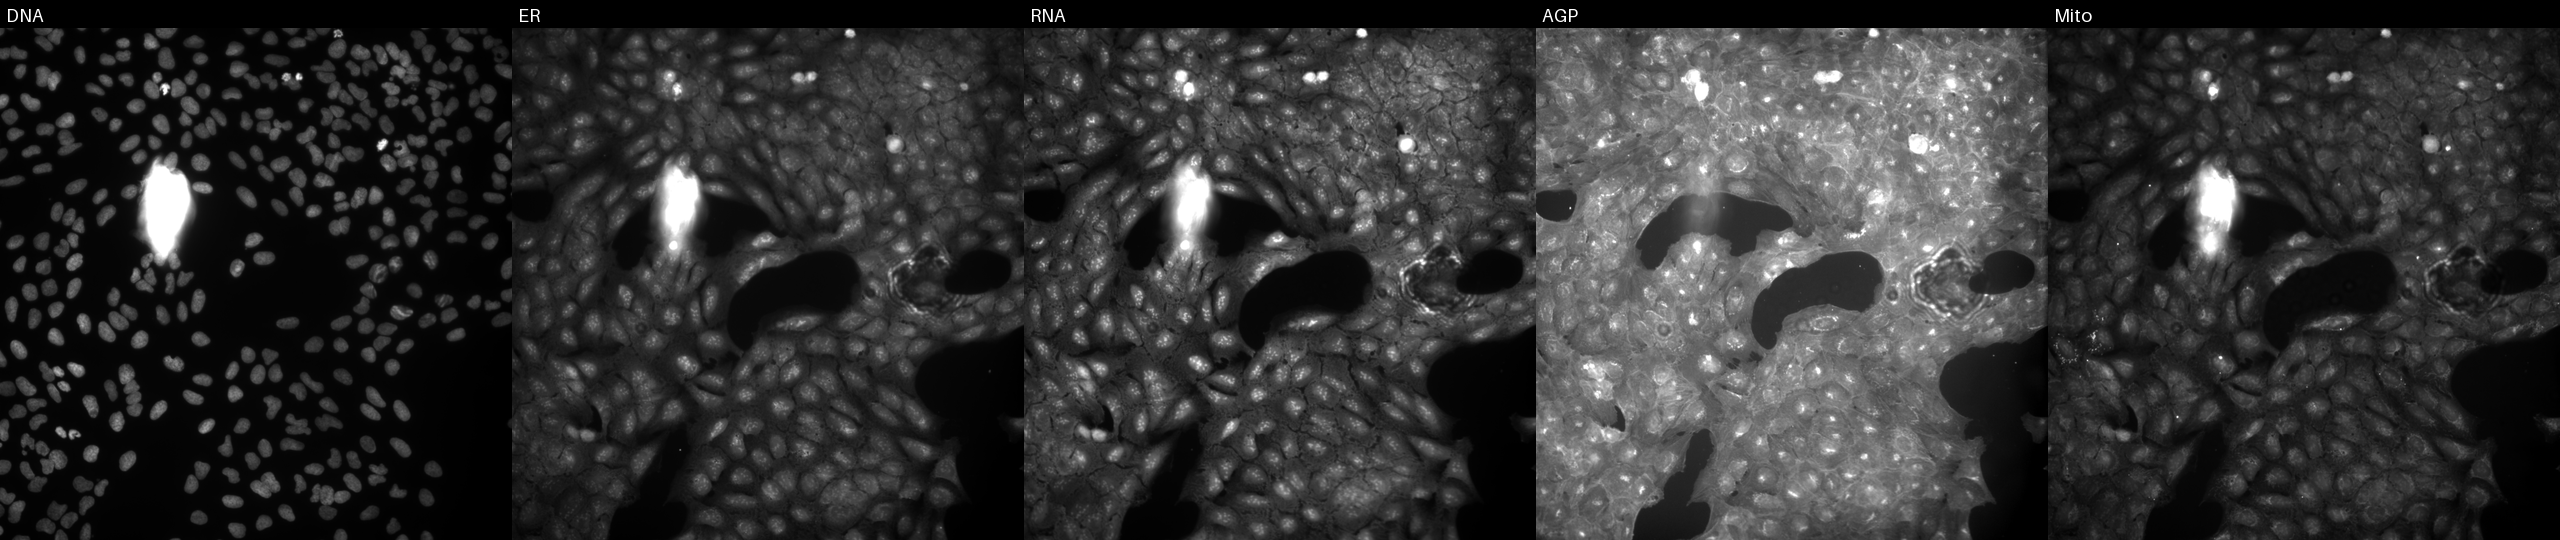
U2OS cells, Cell Painting assay, perturbed with a small-molecule compound. From left to right: Hoechst 33342, concanavalin A, SYTO 14, phalloidin and WGA, MitoTracker. Each panel is percentile-stretched 16-bit fluorescence.